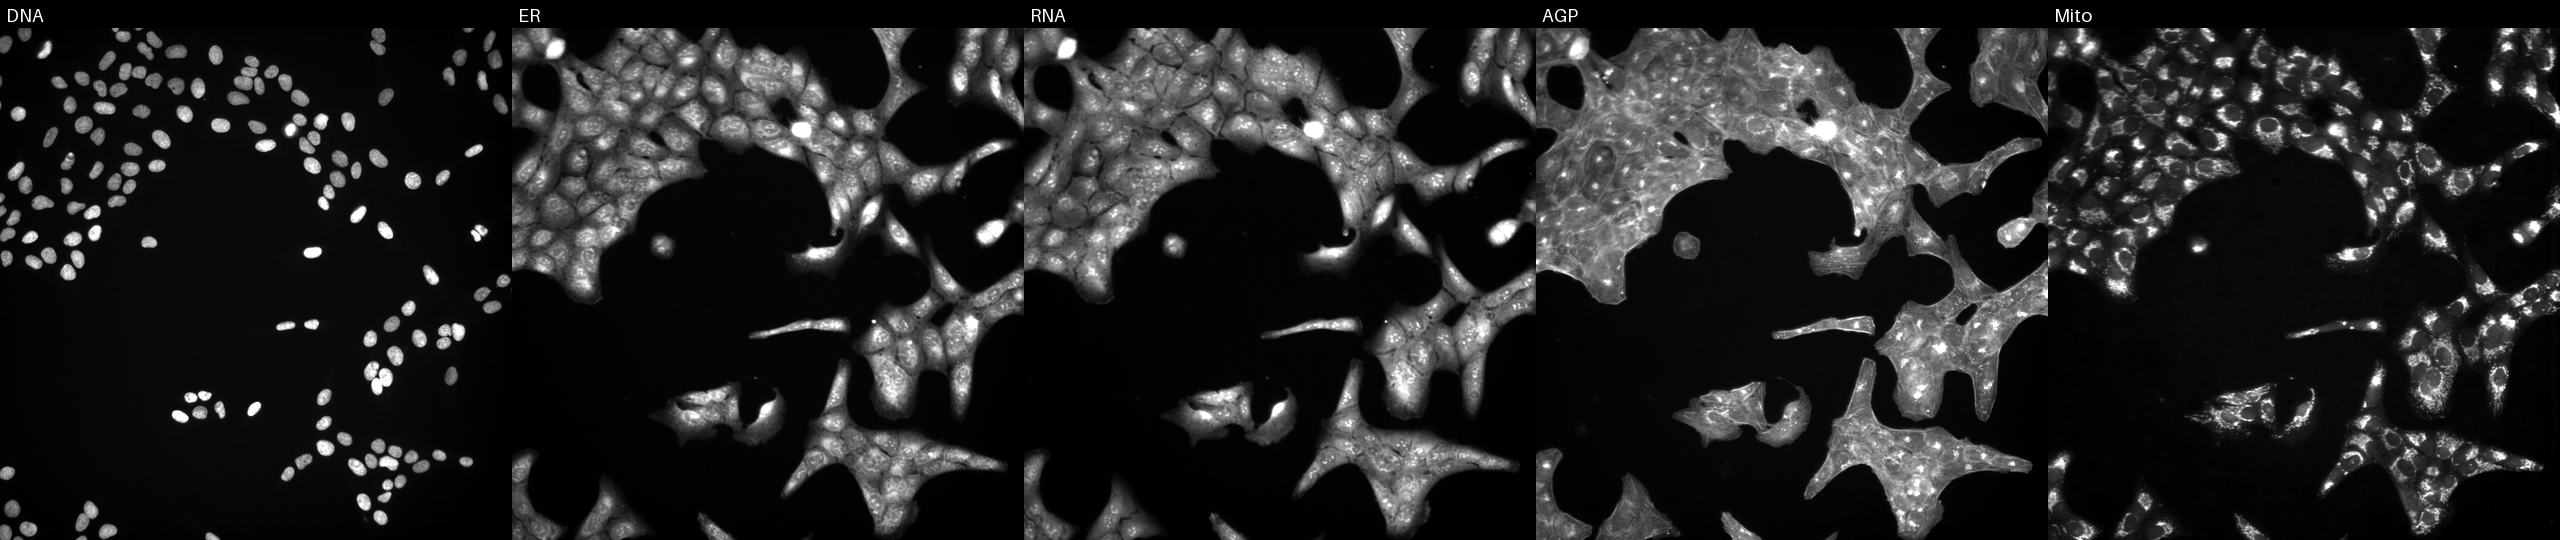
JUMP Cell Painting — TARGET2 plate. U2OS cells exposed to a small-molecule compound (InChIKey KUUJEXLRLIPQQJ-UHFFFAOYSA-N). Channels (left→right): Hoechst 33342, concanavalin A, SYTO 14, phalloidin and WGA, MitoTracker.